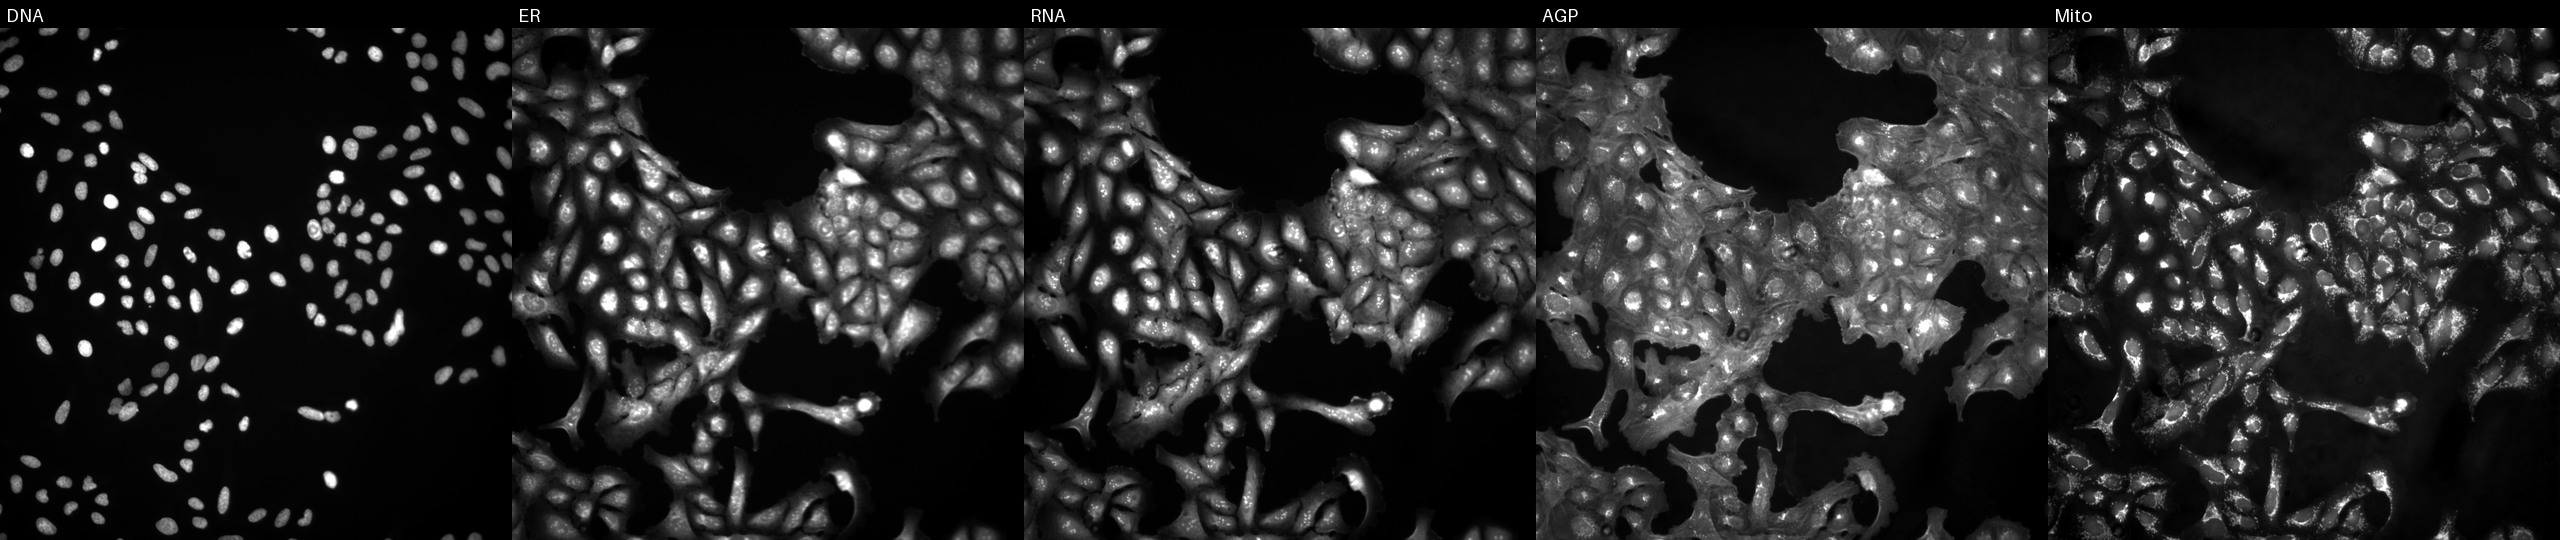
Five-channel Cell Painting image of U2OS cells untreated (empty-well control). Panels show, left to right, Hoechst 33342, concanavalin A, SYTO 14, phalloidin and WGA, MitoTracker. Source 4, plate BR00123946, well P21.